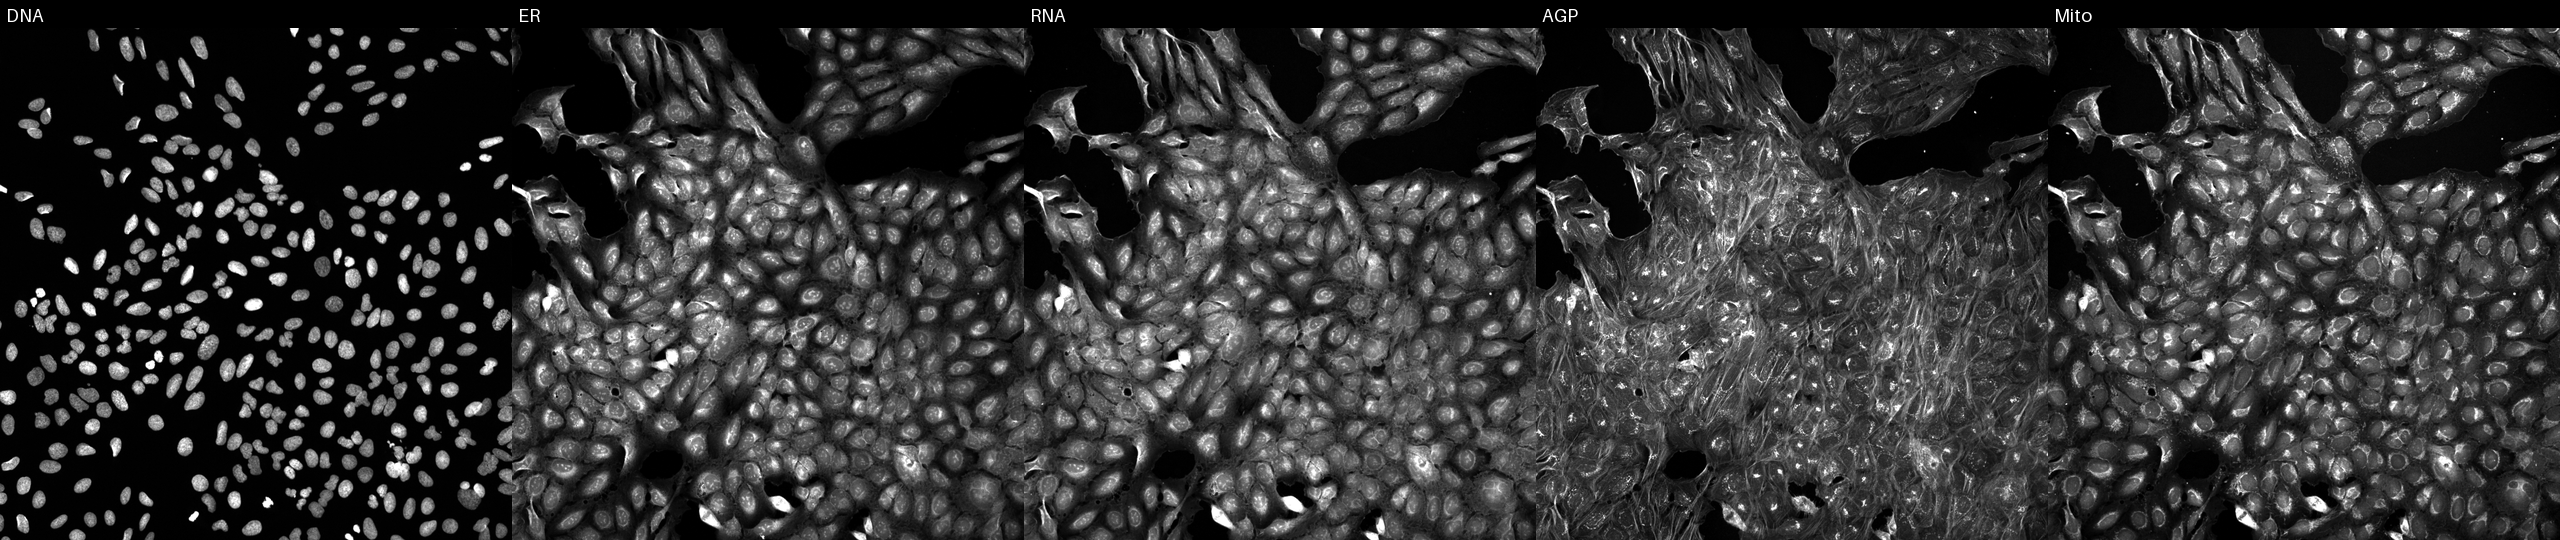
U2OS cells, Cell Painting assay, exposed to a small-molecule compound (InChIKey IORDTZDGJXQFNT-UHFFFAOYSA-N) [SMILES: Cc1c(NCc2ccc3c(c2)n(C)c(=O)n3C)cccc1C(=O)O] (JUMP id JCP2022_036405). From left to right: DNA (nuclei); ER (endoplasmic reticulum); RNA (nucleoli and cytoplasmic RNA); AGP (actin cytoskeleton, Golgi, and plasma membrane); Mito (mitochondria). Each panel is percentile-stretched 16-bit fluorescence.